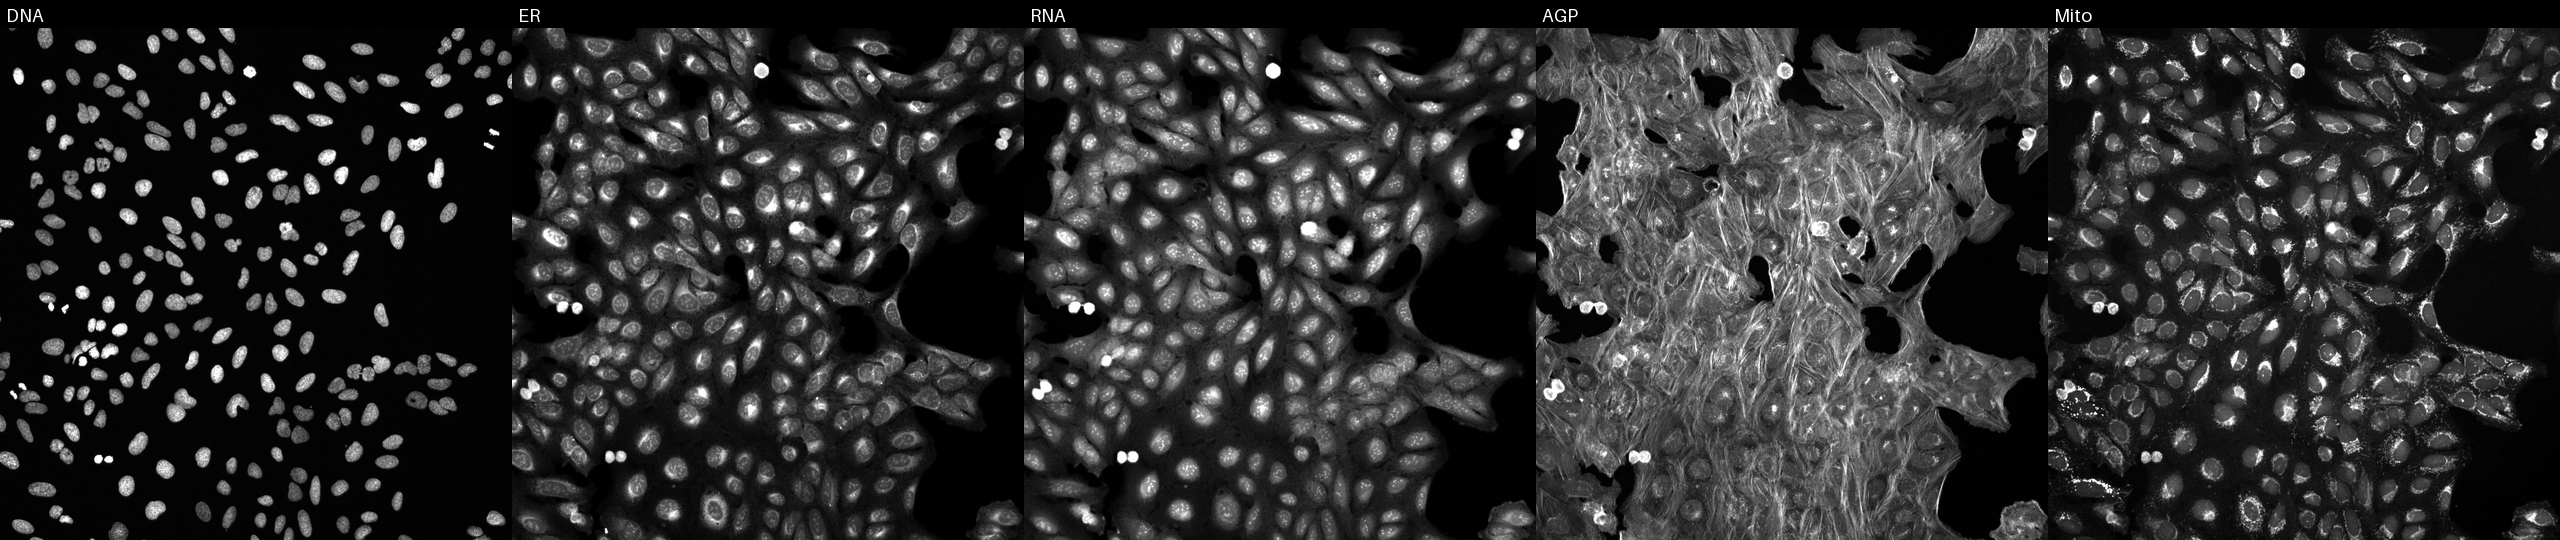
U2OS cells, Cell Painting assay, perturbed with a small-molecule compound (InChIKey PYLDHJKTKIVINB-UHFFFAOYSA-N) (JUMP id JCP2022_071796). Panels show, left to right, Hoechst 33342, concanavalin A, SYTO 14, phalloidin and WGA, MitoTracker. Each panel is percentile-stretched 16-bit fluorescence. Source 6, plate 110000293083, well A12.